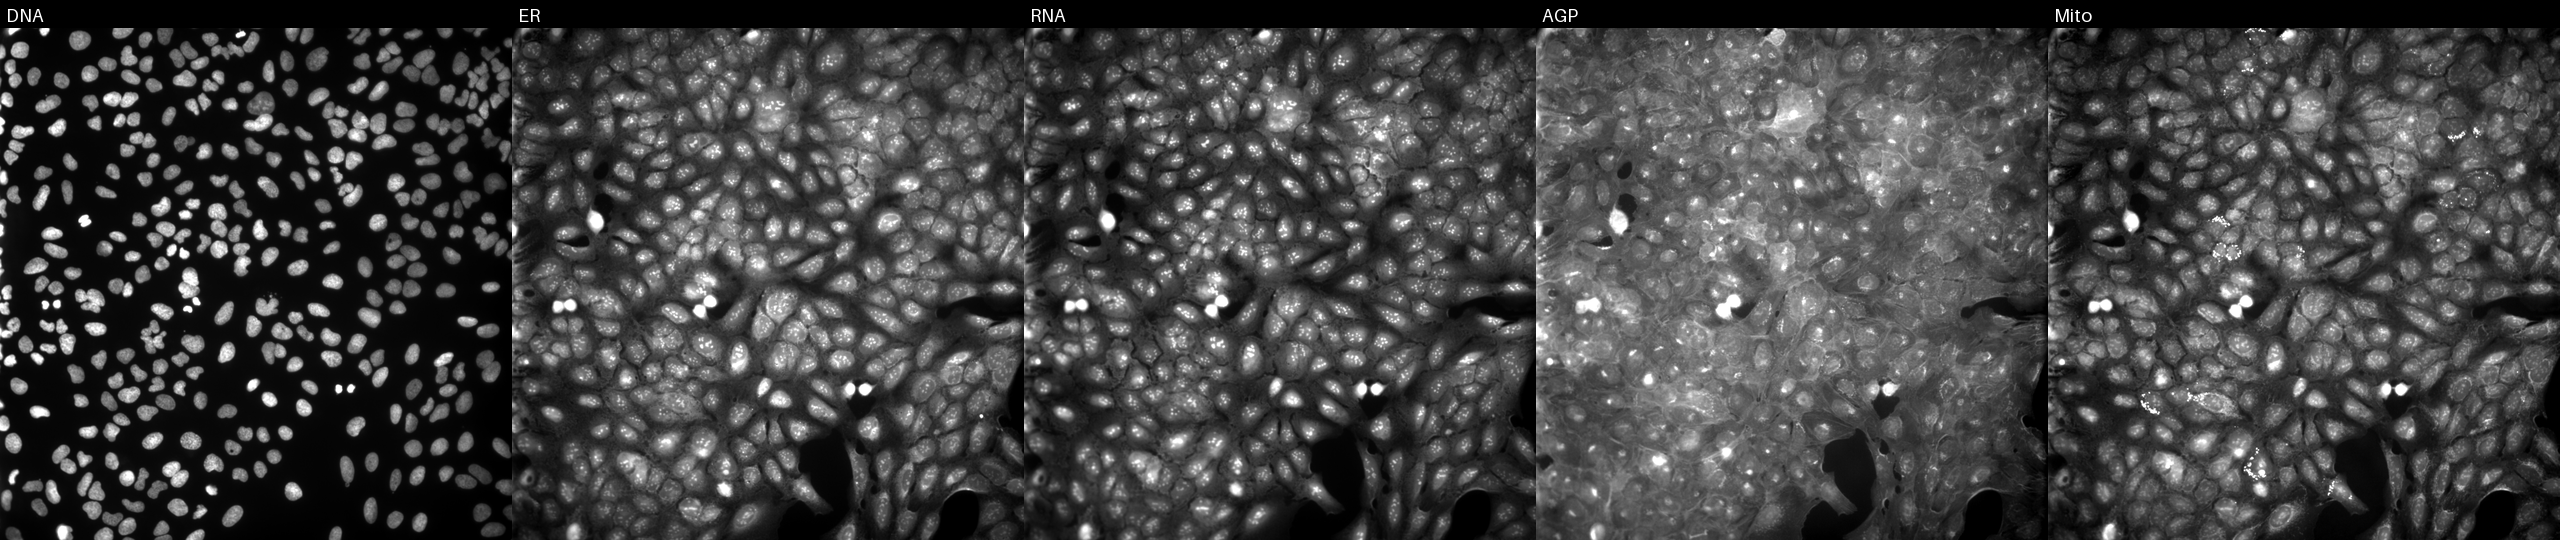
Five-channel Cell Painting image of U2OS cells exposed to a small-molecule compound (InChIKey UWAAPSLFKVWKBR-UHFFFAOYSA-N) [SMILES: COc1ccc(S(=O)(=O)N2CCN(C)CC2)cc1C] (JUMP id JCP2022_091953). Channels (left→right): Hoechst 33342, concanavalin A, SYTO 14, phalloidin and WGA, MitoTracker.